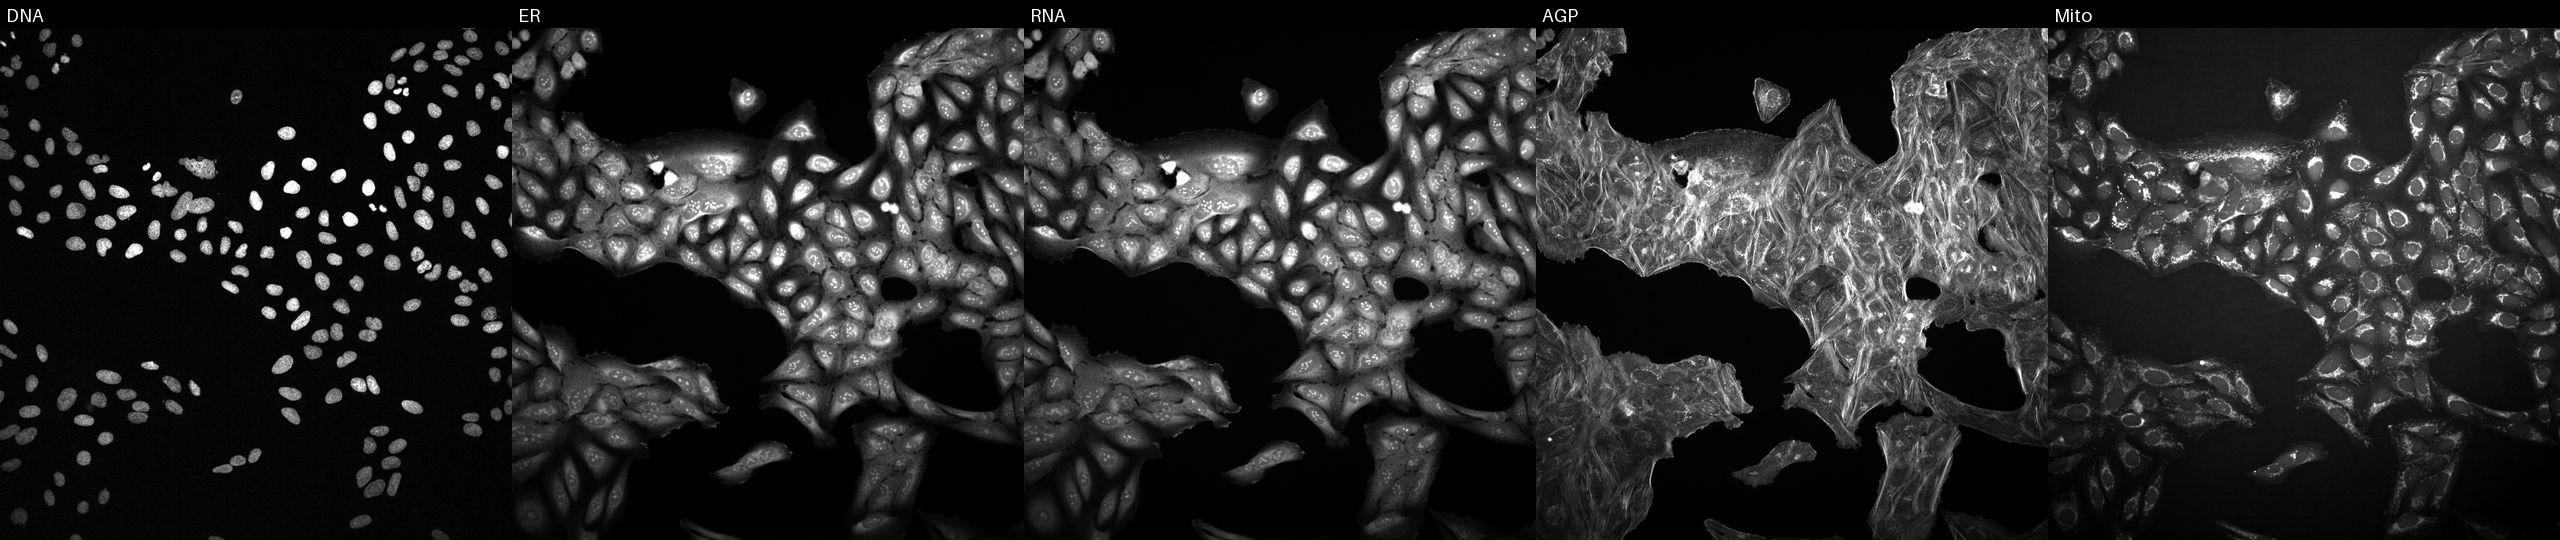
This image strip shows the five Cell Painting channels for a single field of U2OS cells exposed to a small-molecule compound. The five panels, left to right, show Hoechst 33342, concanavalin A, SYTO 14, phalloidin and WGA, MitoTracker.